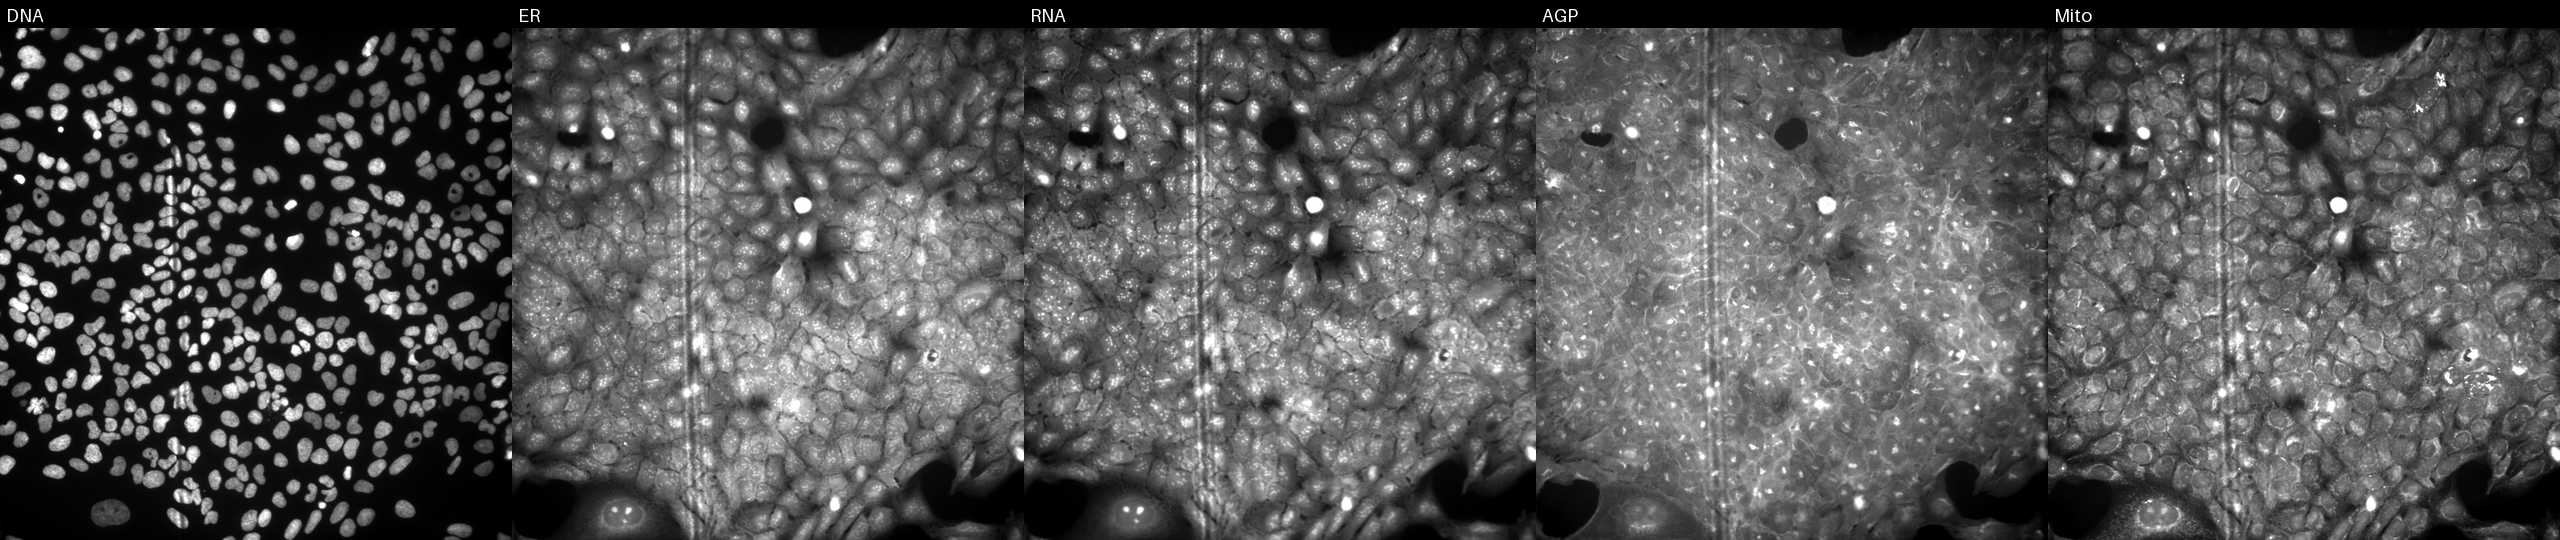
JUMP Cell Painting — COMPOUND plate. U2OS cells perturbed with a small-molecule compound. The five panels, left to right, show DNA, ER, RNA, AGP, and Mito.